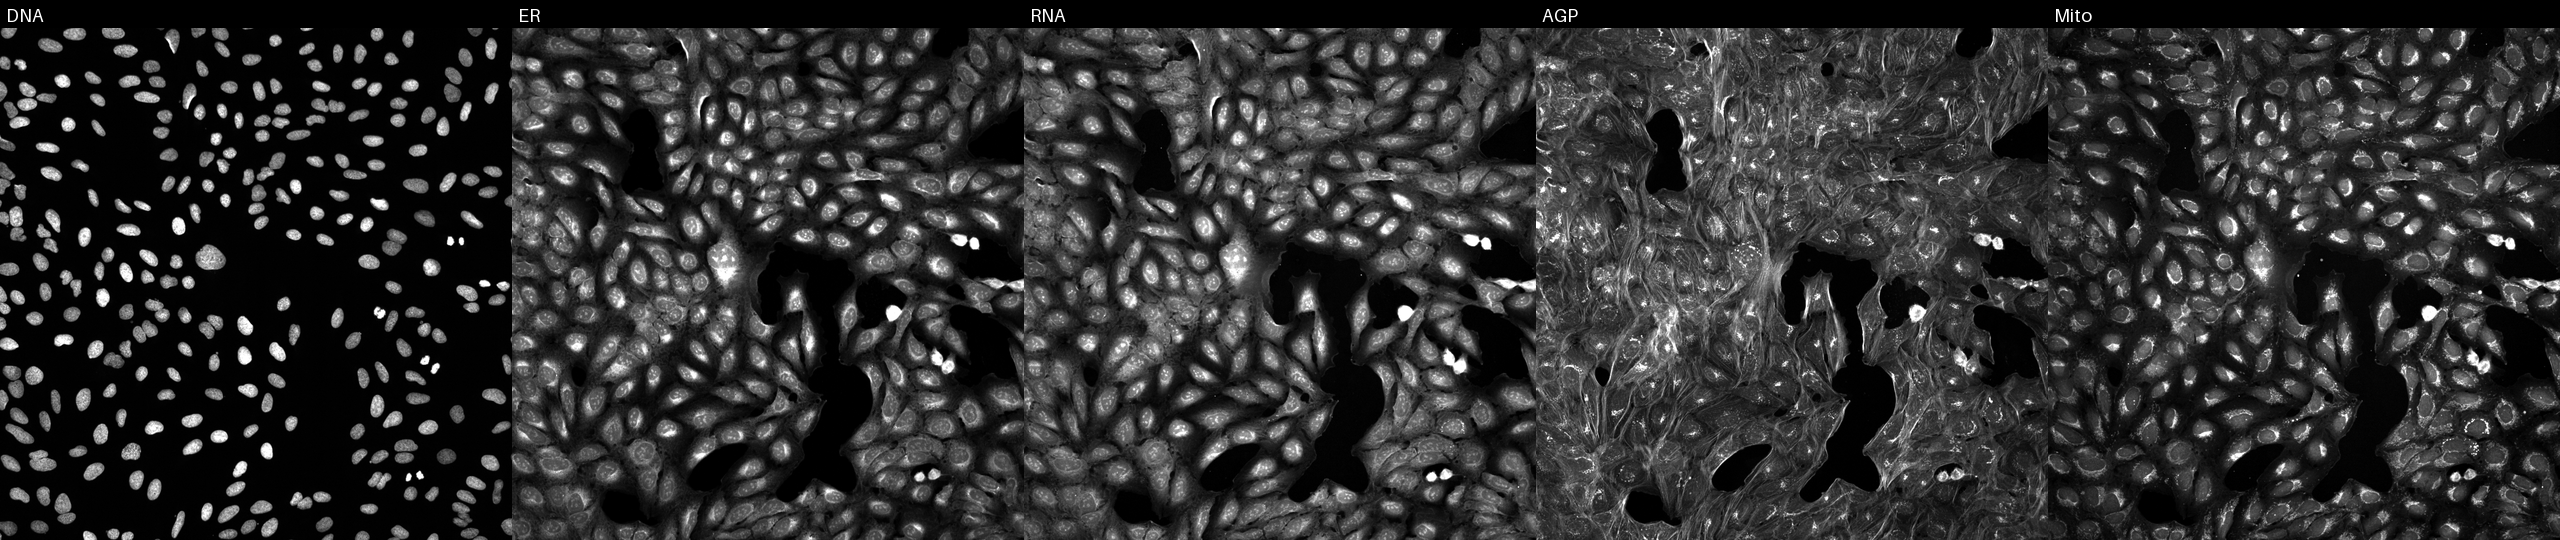
High-content fluorescence microscopy (Cell Painting). Cell line: U2OS. Perturbation: exposed to a small-molecule compound (InChIKey LGEQQWMQCRIYKG-UHFFFAOYSA-N). From left to right: DNA, ER, RNA, AGP, and Mito.